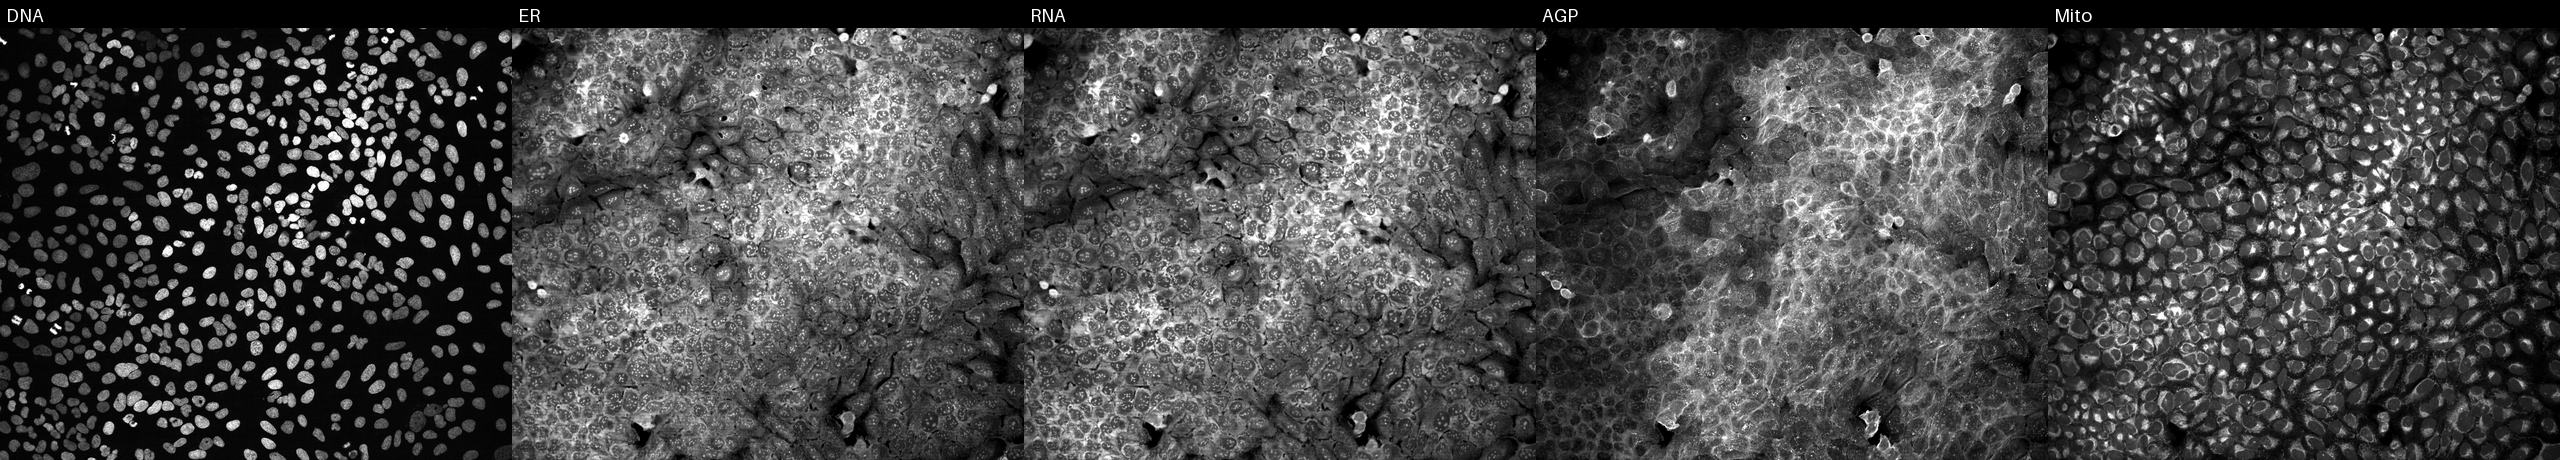
JUMP Cell Painting — CRISPR plate. U2OS cells treated with DMSO vehicle only (negative control) (JUMP id JCP2022_033924). Channels (left→right): Hoechst 33342, concanavalin A, SYTO 14, phalloidin and WGA, MitoTracker. Source 13, plate CP-CC9-R6-19, well N23.